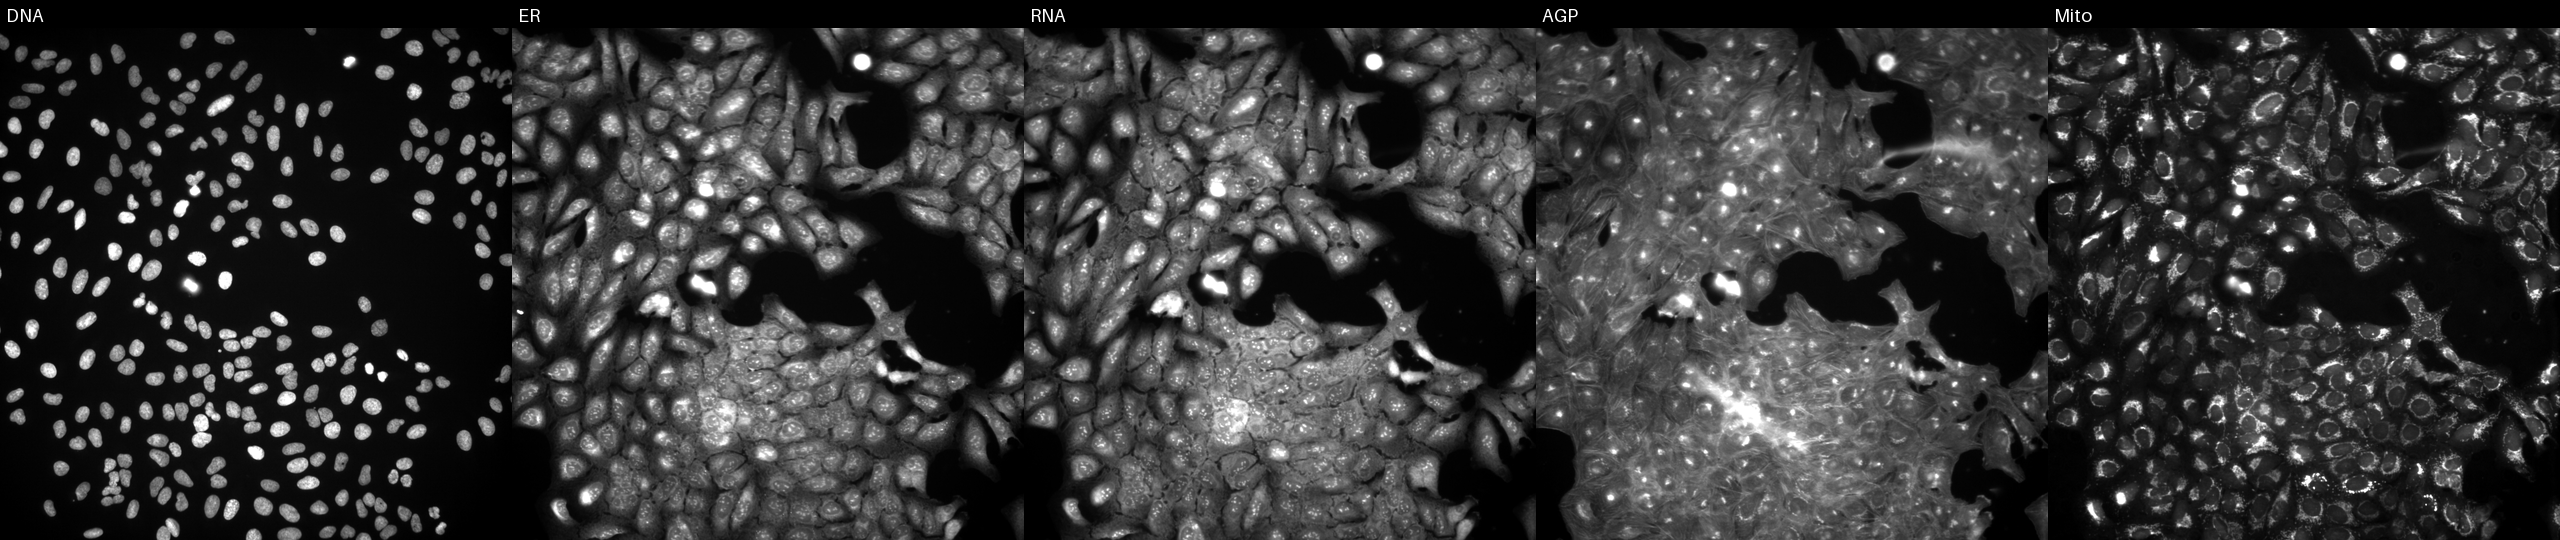
U2OS cells, Cell Painting assay, treated with DMSO vehicle only (negative control). Channels (left→right): DNA (nuclei); ER (endoplasmic reticulum); RNA (nucleoli and cytoplasmic RNA); AGP (actin cytoskeleton, Golgi, and plasma membrane); Mito (mitochondria). Each panel is percentile-stretched 16-bit fluorescence.